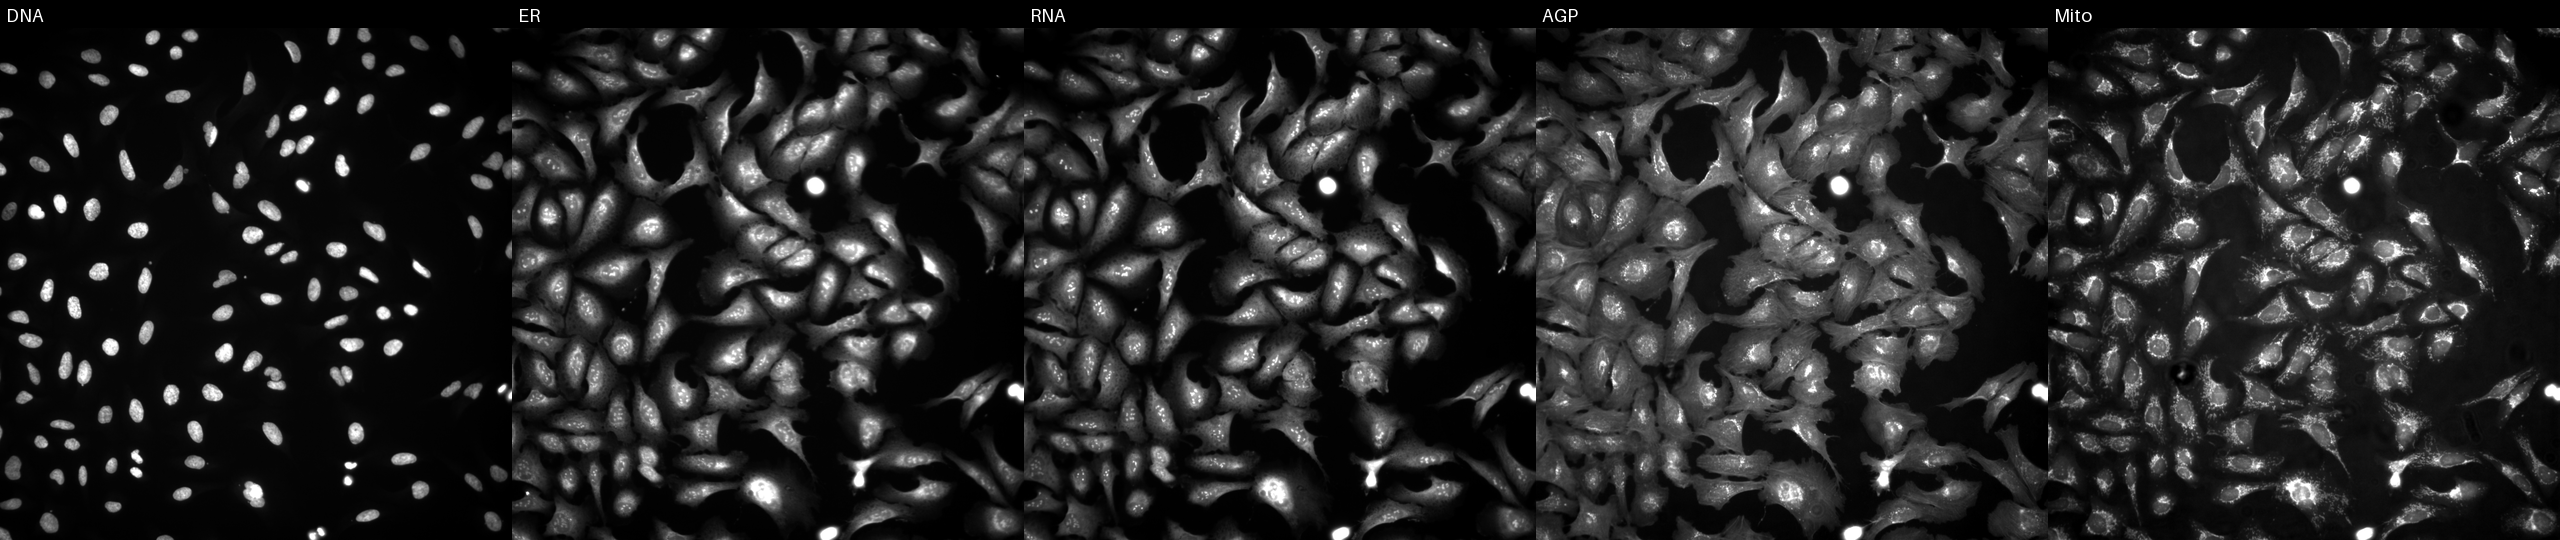
Channels (left→right): DNA (nuclei); ER (endoplasmic reticulum); RNA (nucleoli and cytoplasmic RNA); AGP (actin cytoskeleton, Golgi, and plasma membrane); Mito (mitochondria). U2OS osteosarcoma cells expressing BFP (ORF negative control) (JUMP id JCP2022_915128). Cell Painting assay, JUMP-CP dataset.